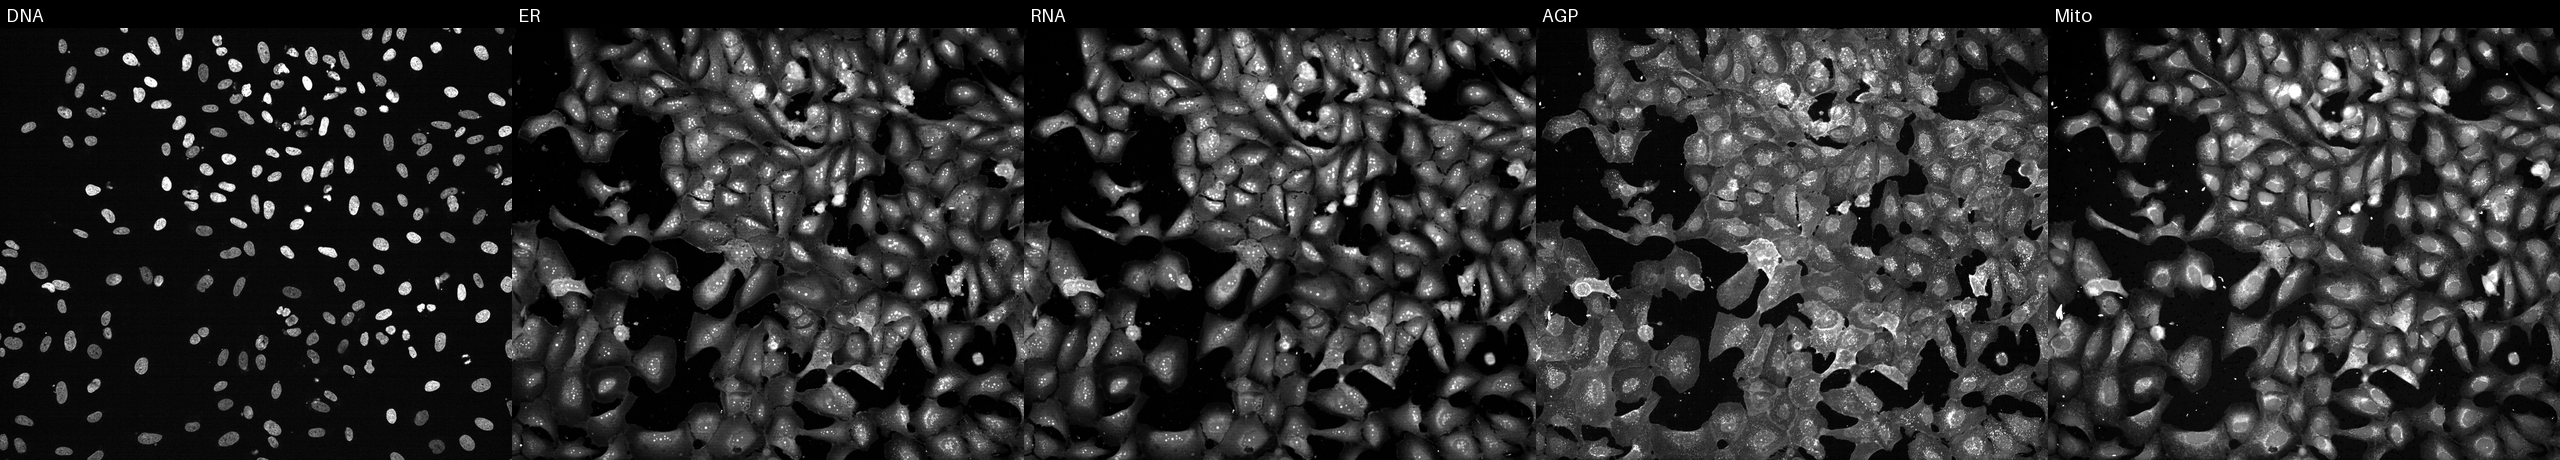
U2OS cells, Cell Painting assay, following CRISPR knockout of POLR1A (JUMP id JCP2022_805338). Panels show, left to right, DNA, ER, RNA, AGP, and Mito. Each panel is percentile-stretched 16-bit fluorescence.